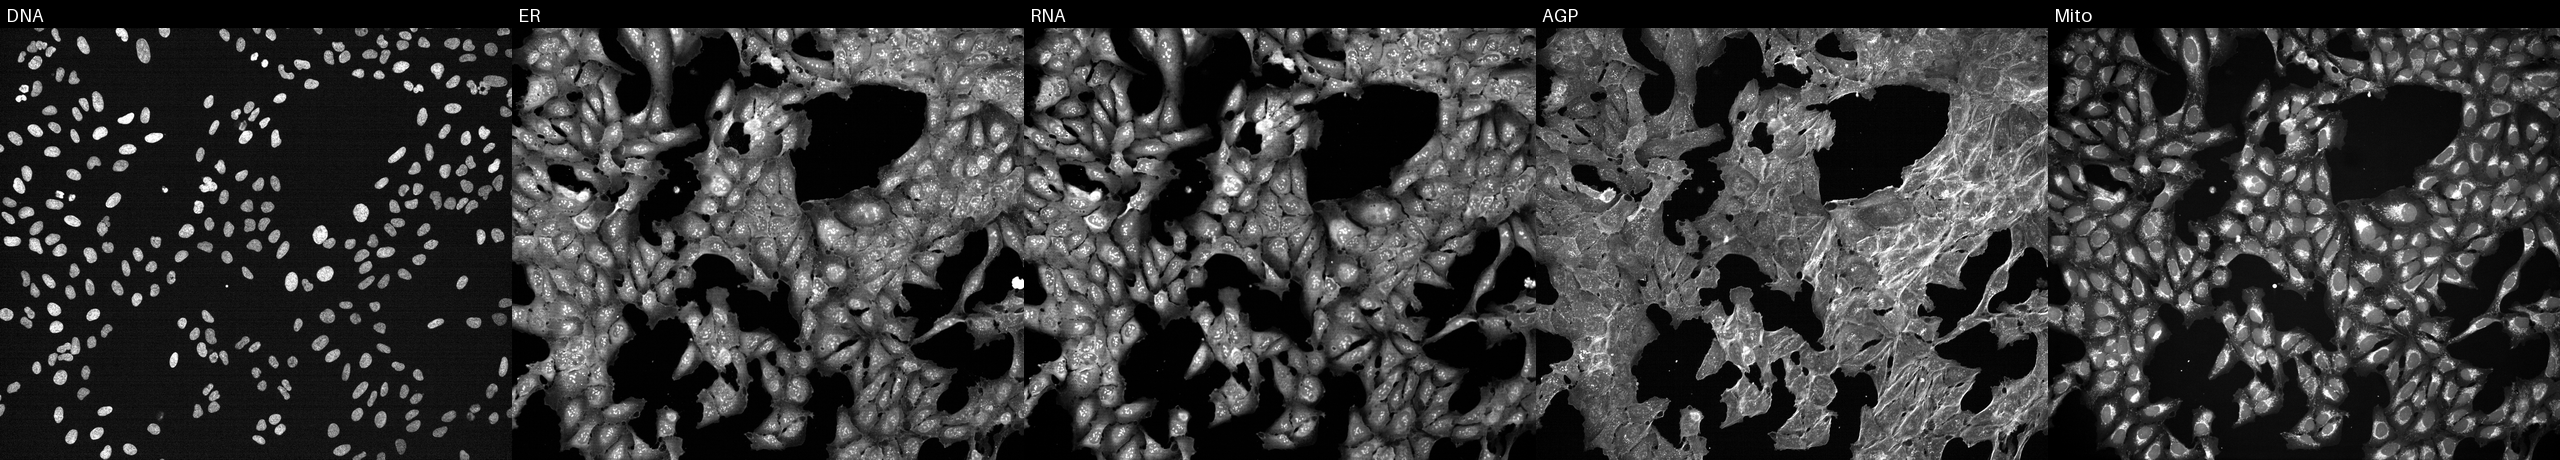
JUMP Cell Painting — TARGET2 plate. U2OS cells treated with a small-molecule compound (JUMP id JCP2022_074697). Panels show, left to right, DNA (nuclei); ER (endoplasmic reticulum); RNA (nucleoli and cytoplasmic RNA); AGP (actin cytoskeleton, Golgi, and plasma membrane); Mito (mitochondria).